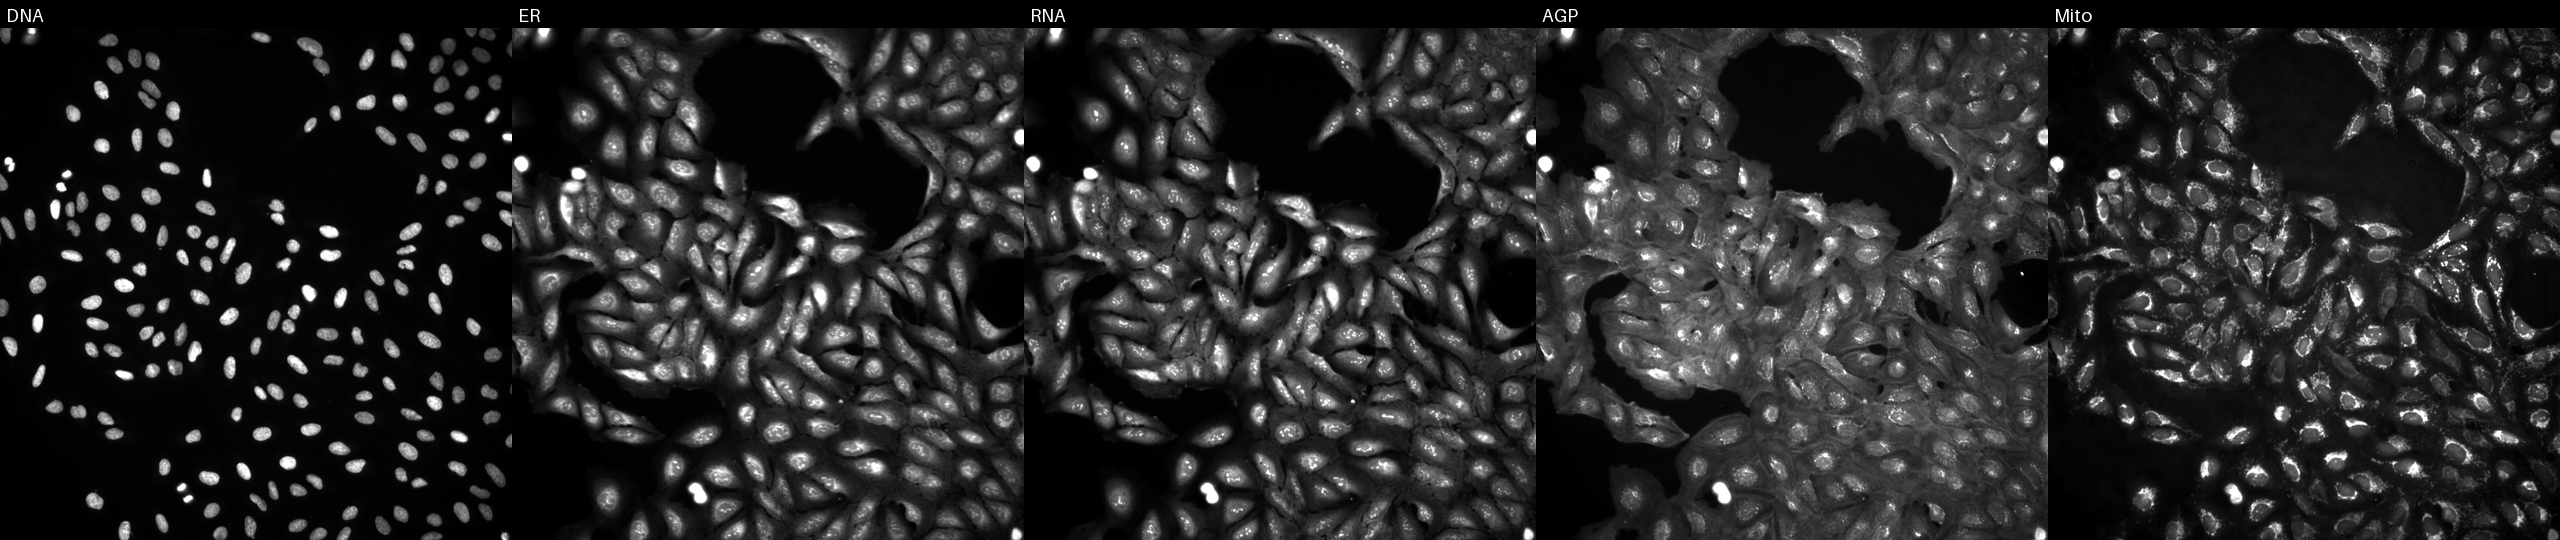
Five-channel Cell Painting image of U2OS cells untreated (empty-well control) (JUMP id JCP2022_999999). From left to right: DNA, ER, RNA, AGP, and Mito.